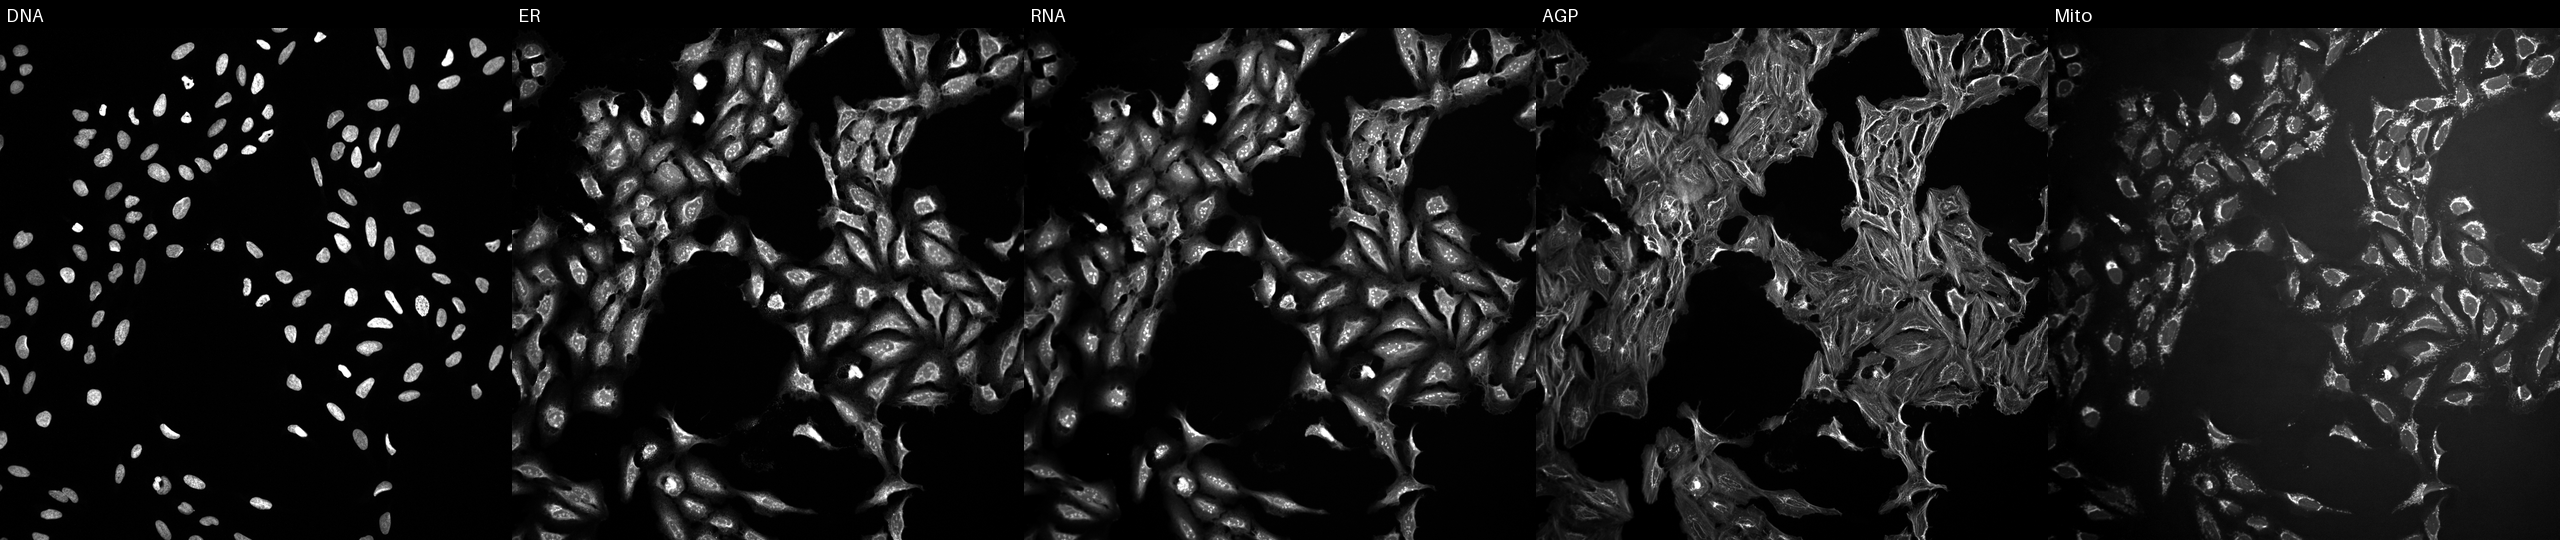
The five panels, left to right, show Hoechst 33342, concanavalin A, SYTO 14, phalloidin and WGA, MitoTracker. U2OS osteosarcoma cells exposed to a small-molecule compound (InChIKey AFJRDFWMXUECEW-UHFFFAOYSA-N). Cell Painting assay, JUMP-CP dataset.